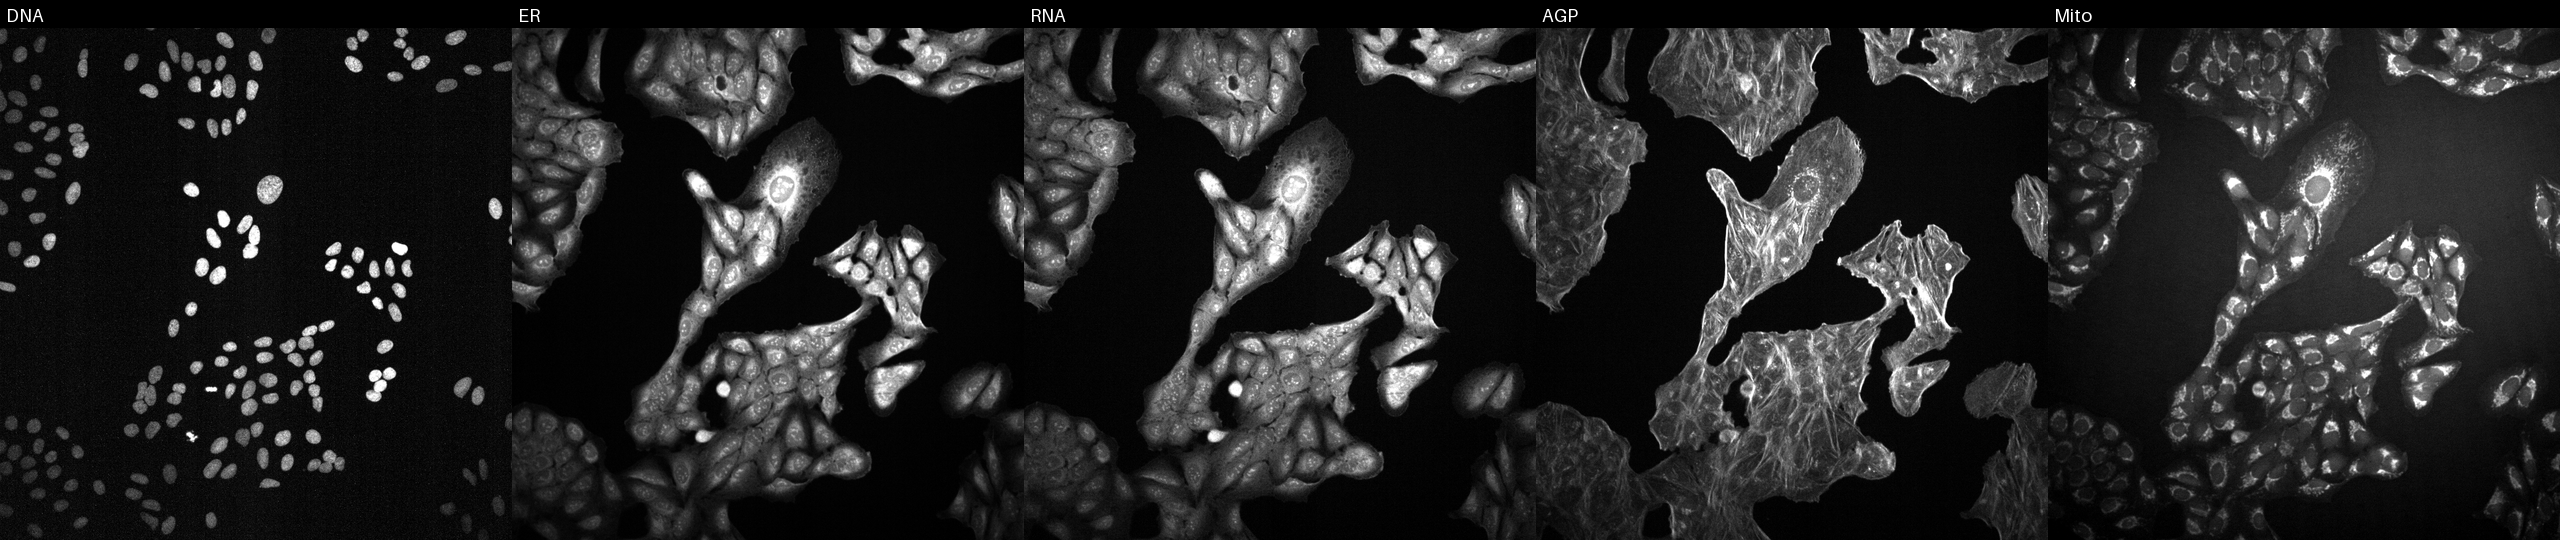
High-content fluorescence microscopy (Cell Painting). Cell line: U2OS. Perturbation: treated with a small-molecule compound (InChIKey TYNLGDBUJLVSMA-UHFFFAOYSA-N) [SMILES: CC(=O)Oc1cccc2c1C(=O)c1c(OC(C)=O)cc(C(=O)O)cc1C2=O]. Panels show, left to right, Hoechst 33342, concanavalin A, SYTO 14, phalloidin and WGA, MitoTracker. Source 2, plate 1053599503, well N11.